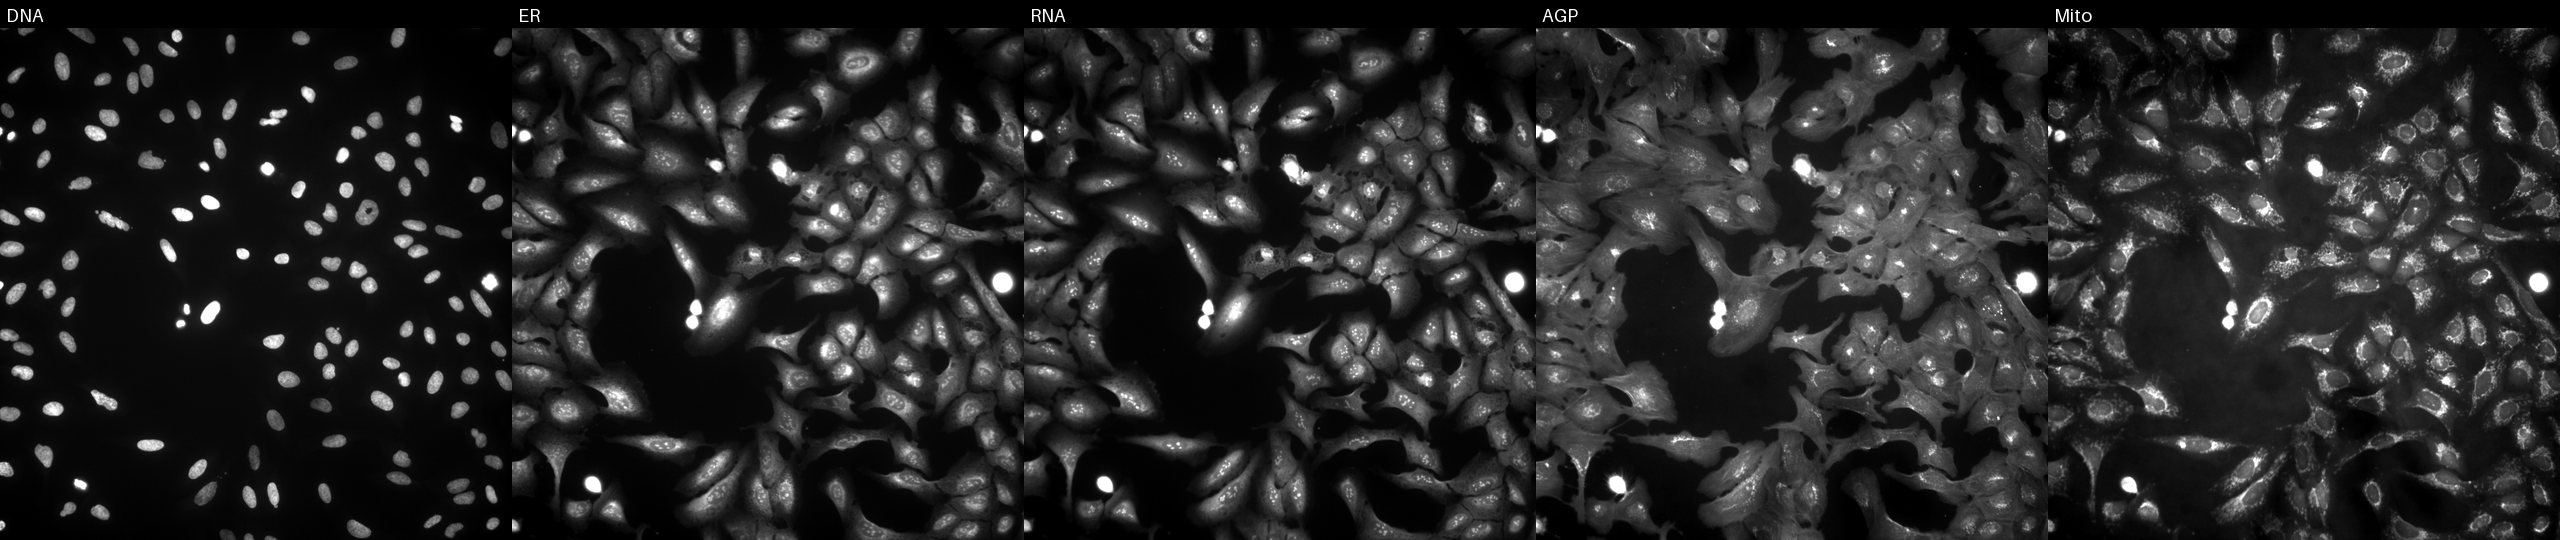
This image strip shows the five Cell Painting channels for a single field of U2OS cells transduced with an ORF construct for TMC5. Panels show, left to right, DNA, ER, RNA, AGP, and Mito. Source 4, plate BR00123506, well F15.